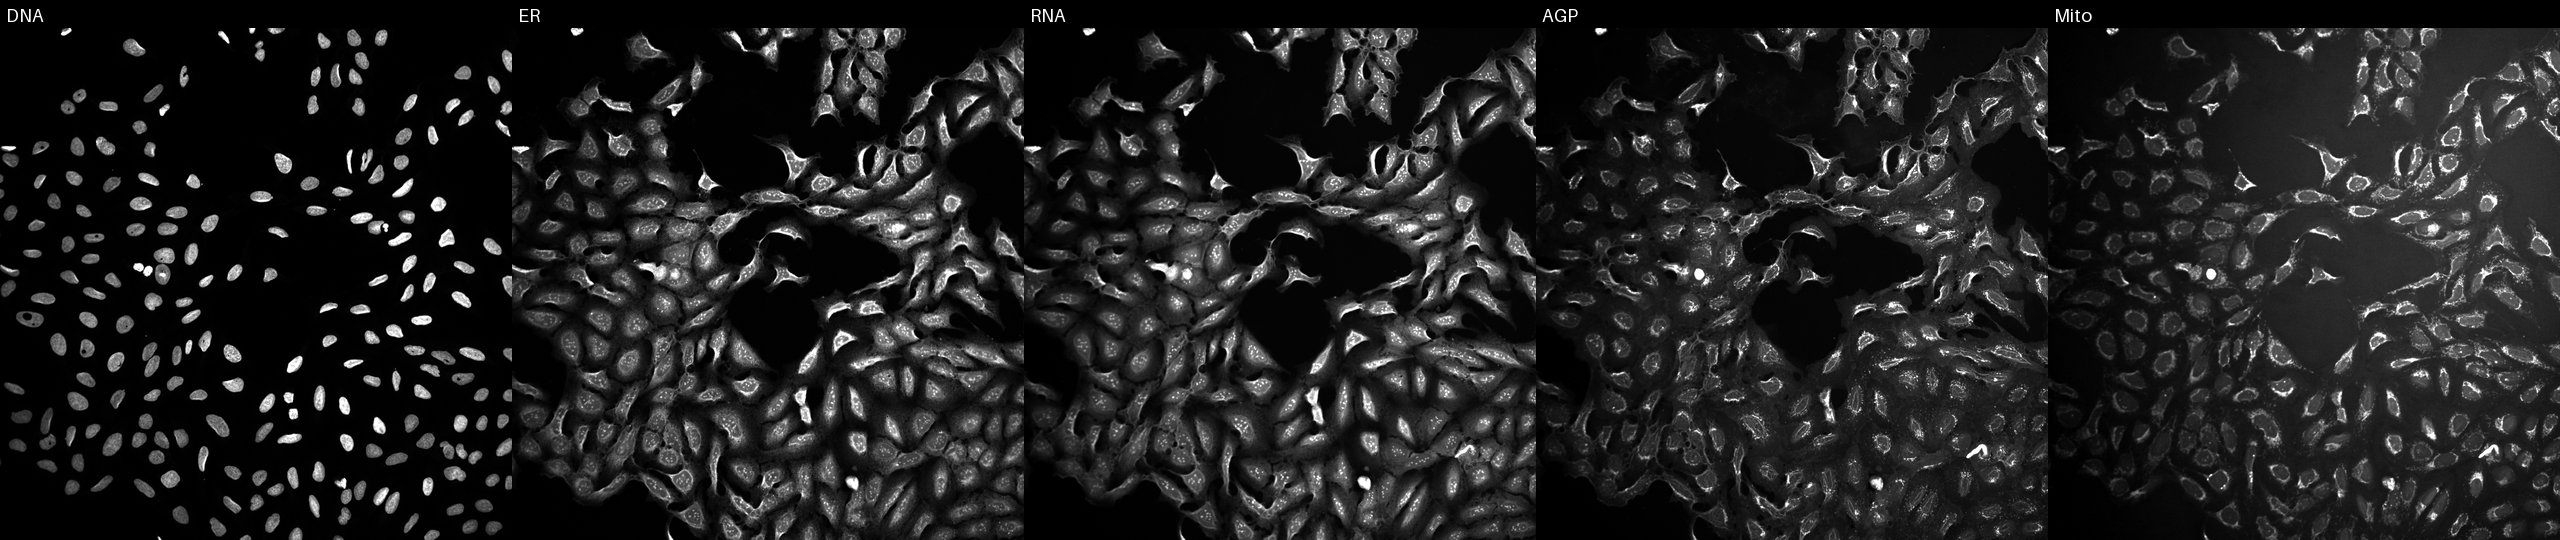
The five panels, left to right, show DNA (nuclei); ER (endoplasmic reticulum); RNA (nucleoli and cytoplasmic RNA); AGP (actin cytoskeleton, Golgi, and plasma membrane); Mito (mitochondria). U2OS osteosarcoma cells treated with a small-molecule compound (InChIKey AFJRDFWMXUECEW-UHFFFAOYSA-N). Cell Painting assay, JUMP-CP dataset. Source 10, plate Dest210803-153958, well L20.